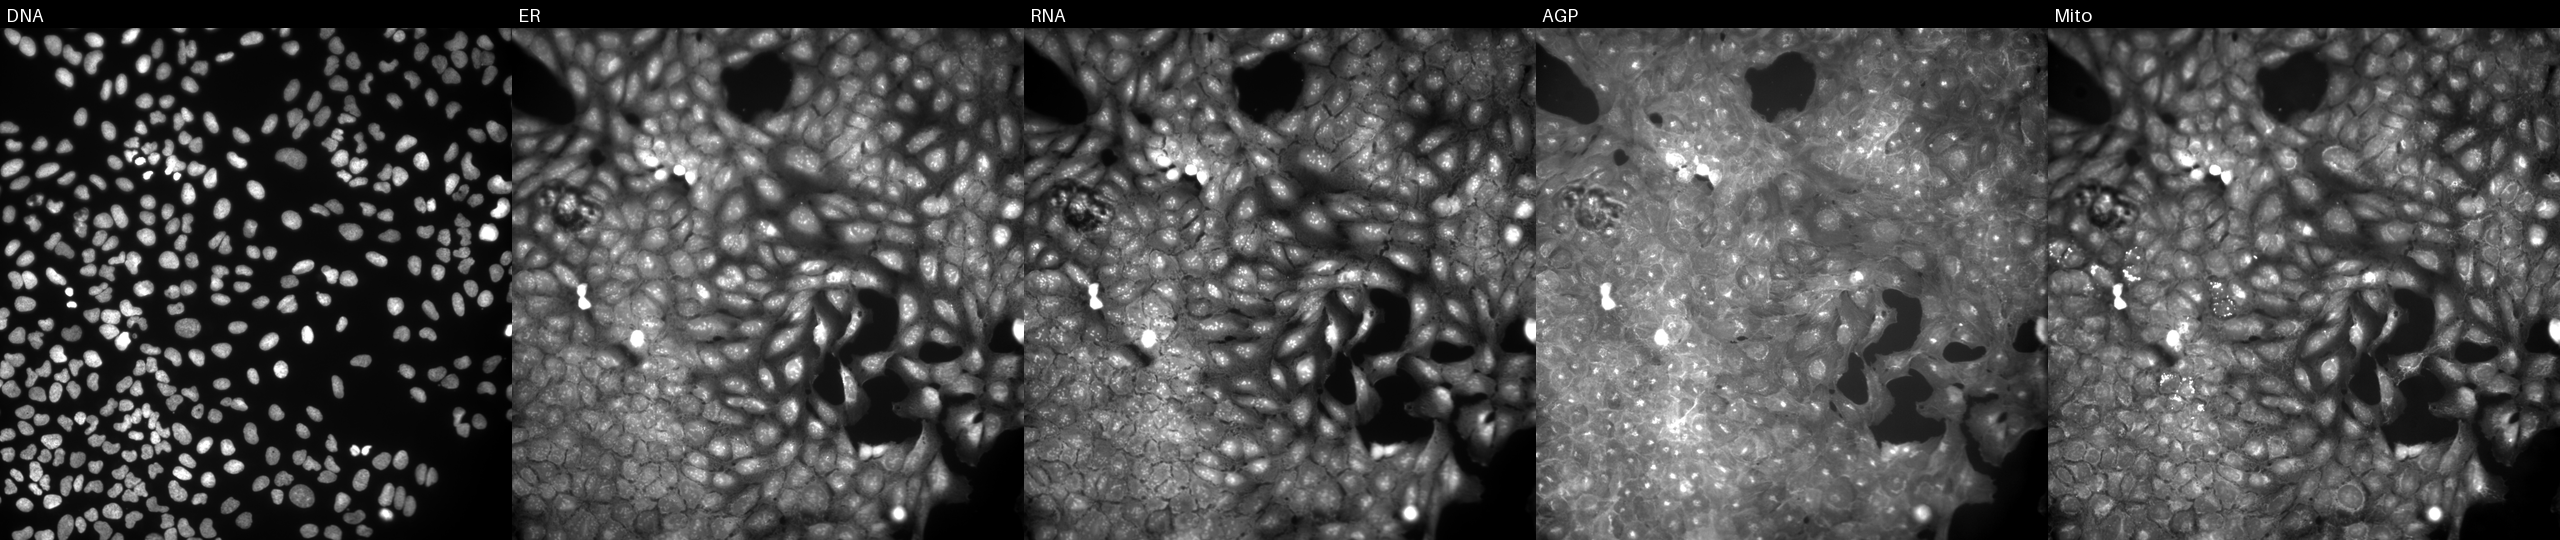
High-content fluorescence microscopy (Cell Painting). Cell line: U2OS. Perturbation: perturbed with a small-molecule compound (InChIKey AKCJHCAIFNIUKD-UHFFFAOYSA-N) (JUMP id JCP2022_001933). The five panels, left to right, show Hoechst 33342, concanavalin A, SYTO 14, phalloidin and WGA, MitoTracker. Source 9, plate GR00003381, well AC37.